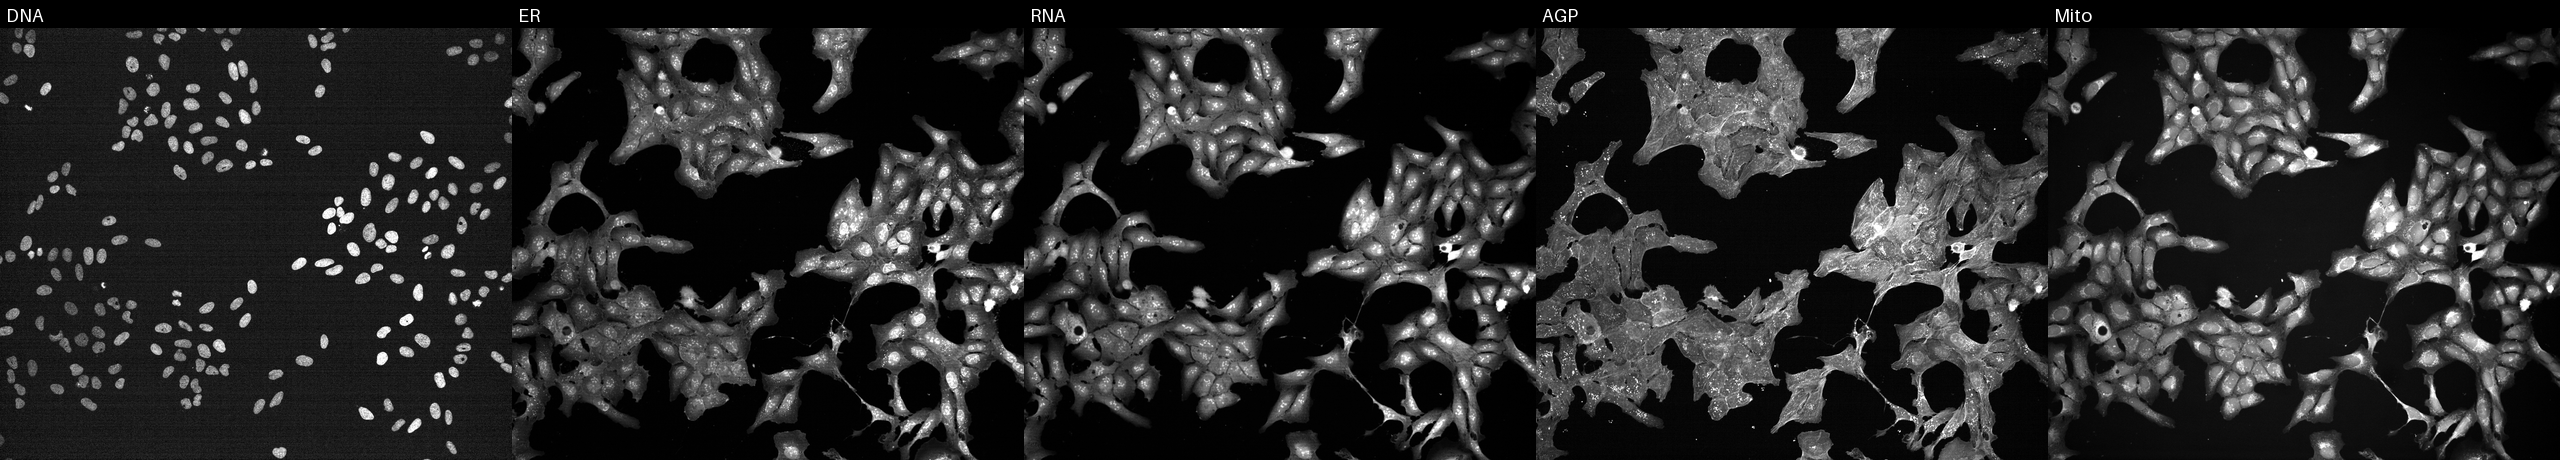
This image strip shows the five Cell Painting channels for a single field of U2OS cells treated with a small-molecule compound (InChIKey PMATZTZNYRCHOR-UHFFFAOYSA-N). Panels show, left to right, Hoechst 33342, concanavalin A, SYTO 14, phalloidin and WGA, MitoTracker.